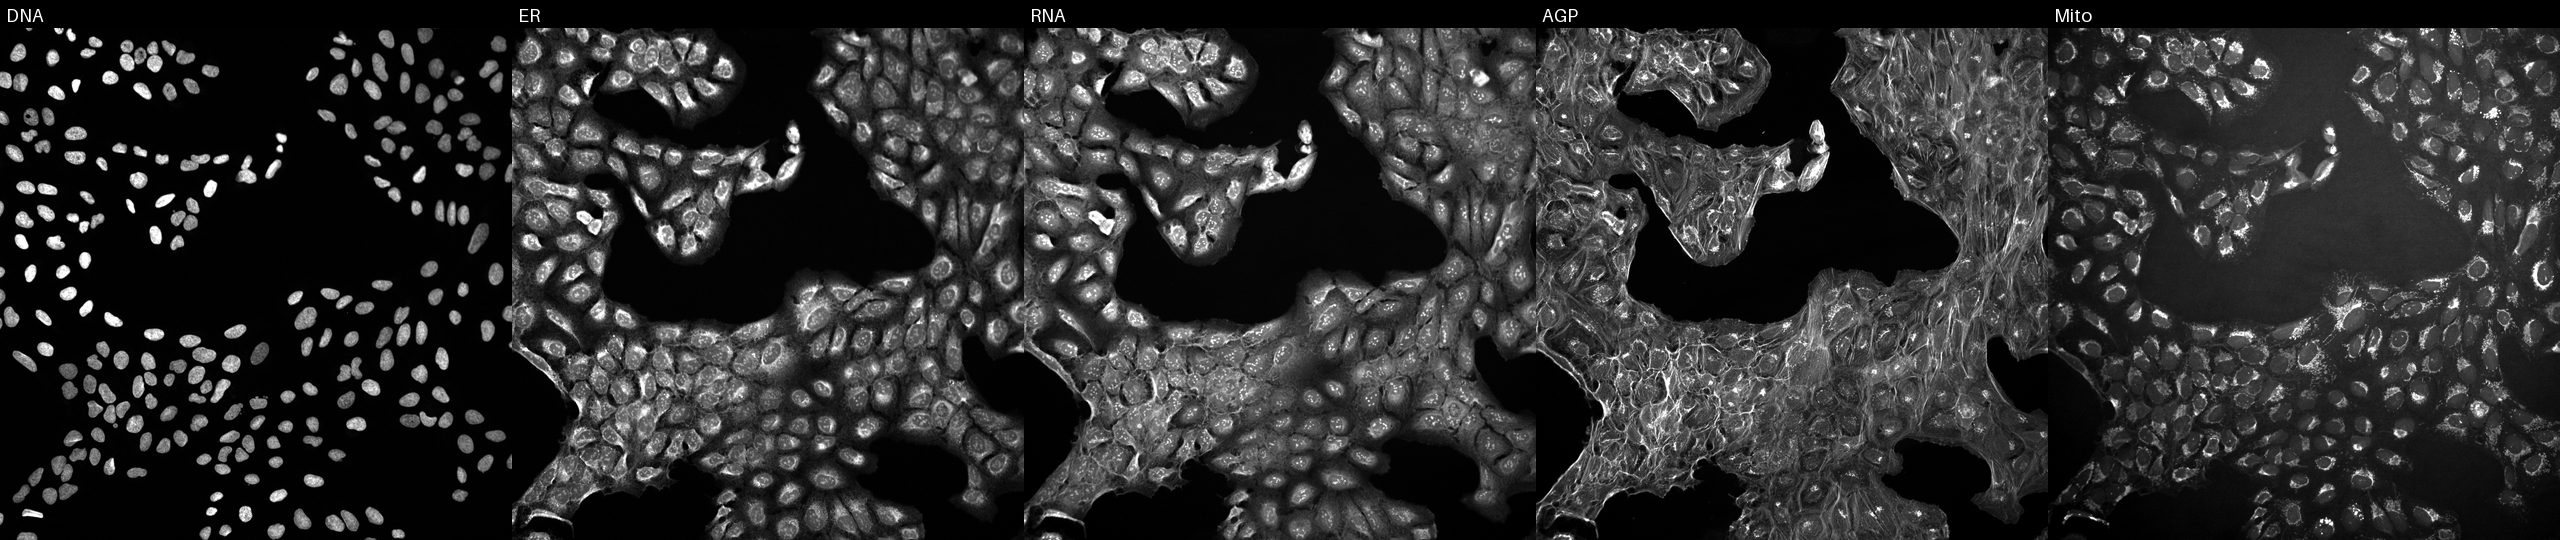
Five-channel Cell Painting image of U2OS cells in an empty control well (no perturbation). The five panels, left to right, show DNA, ER, RNA, AGP, and Mito.